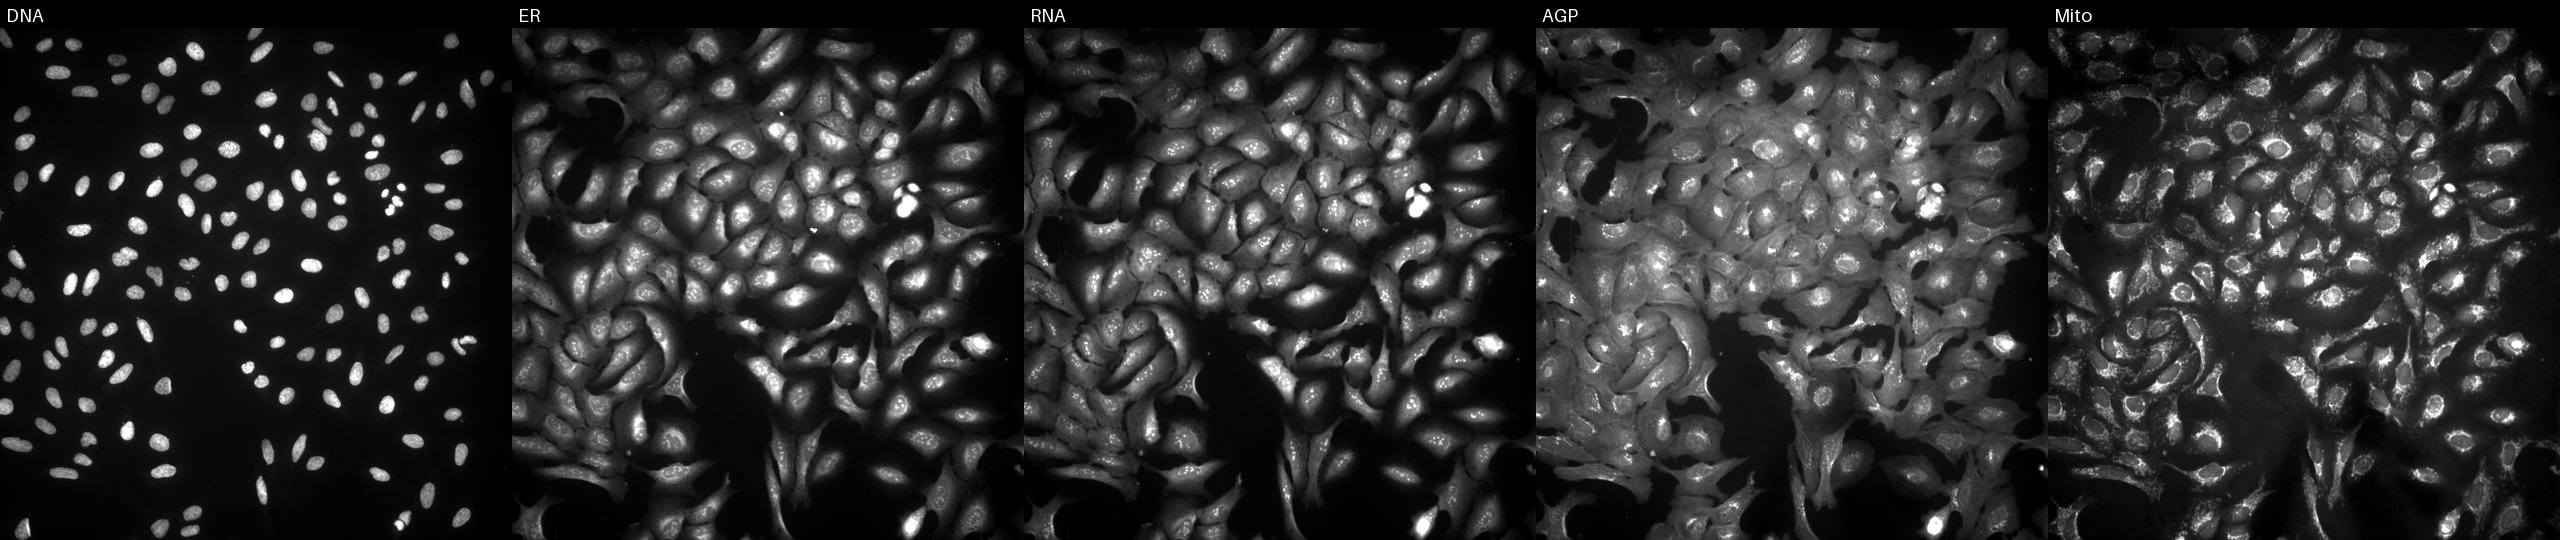
This image strip shows the five Cell Painting channels for a single field of U2OS cells transduced with an ORF construct for PRR5 (JUMP id JCP2022_911411). The five panels, left to right, show Hoechst 33342, concanavalin A, SYTO 14, phalloidin and WGA, MitoTracker. Source 4, plate BR00123506, well G03.